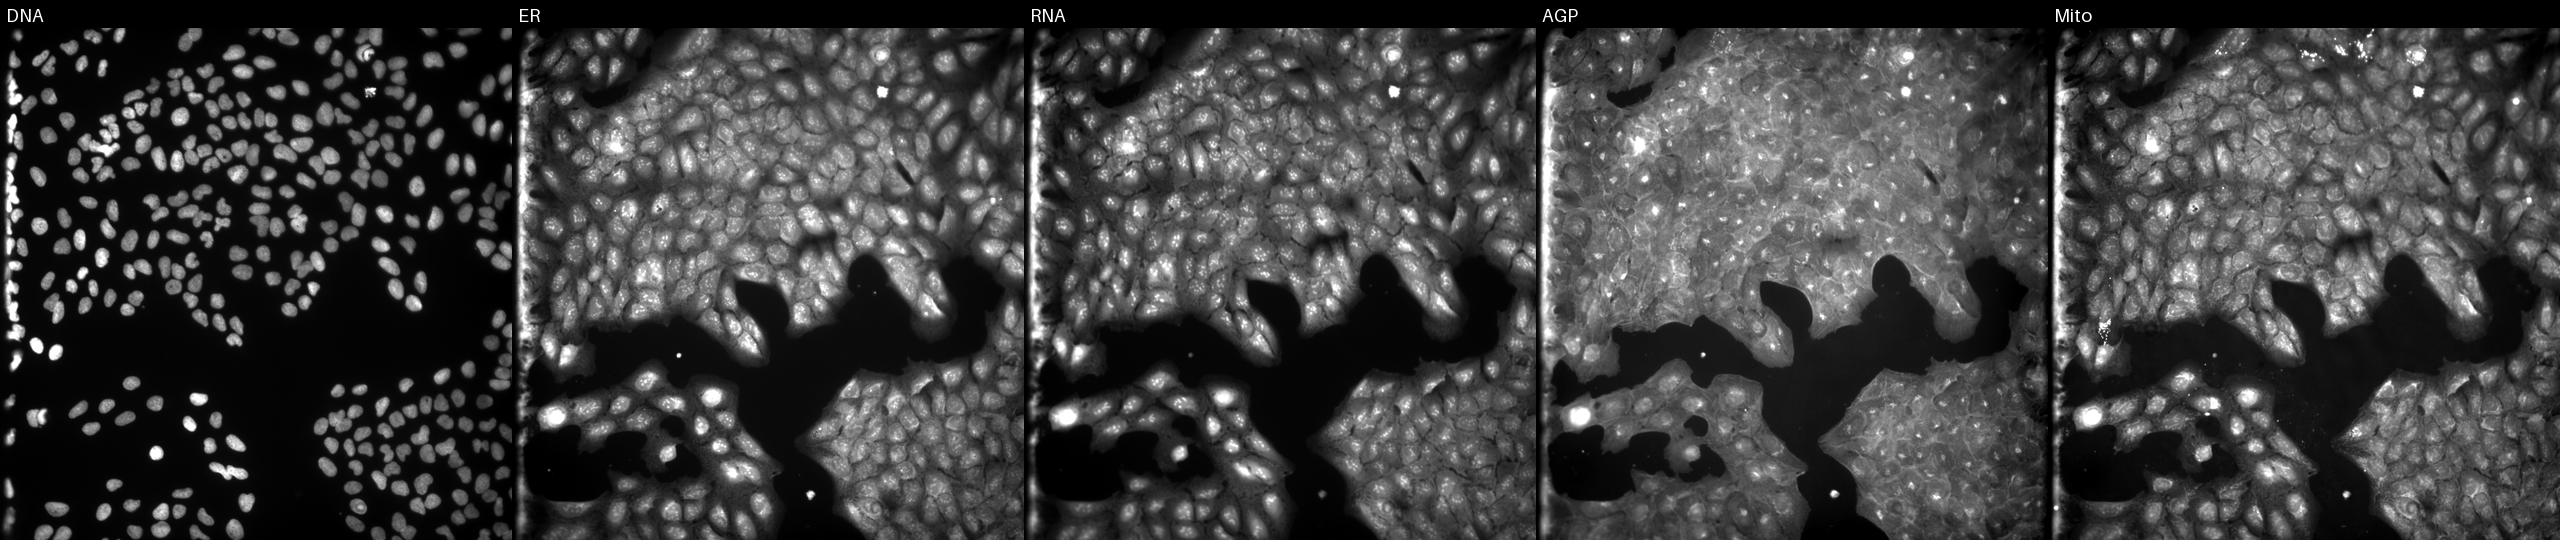
The five panels, left to right, show Hoechst 33342, concanavalin A, SYTO 14, phalloidin and WGA, MitoTracker. U2OS osteosarcoma cells treated with a small-molecule compound (InChIKey LWDBPPYRAAJEKV-UHFFFAOYSA-N) [SMILES: CCOC(=O)C1CCN(C(=O)COc2ccc(Cl)cc2C)CC1]. Cell Painting assay, JUMP-CP dataset. Source 9, plate GR00003382, well X07.